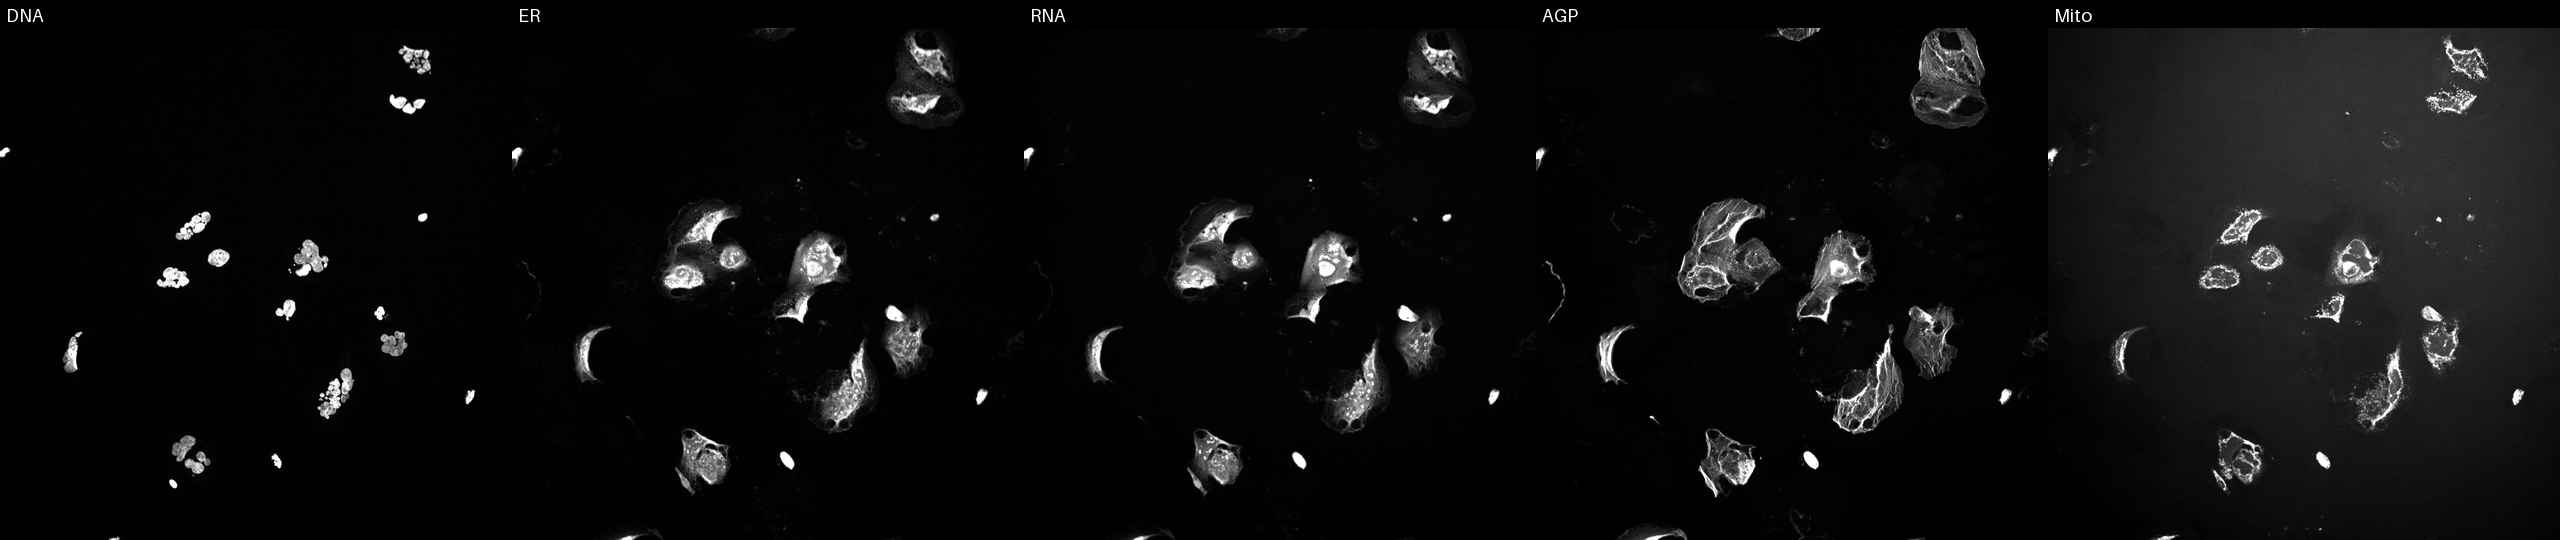
The five panels, left to right, show DNA, ER, RNA, AGP, and Mito. U2OS osteosarcoma cells treated with a small-molecule compound (InChIKey QXRSDHAAWVKZLJ-UHFFFAOYSA-N) [SMILES: CC(=Cc1csc(C)n1)C1CC2OC2(C)CCCC(C)C(O)C(C)C(=O)C(C)(C)C(O)CC(=O)O1]. Cell Painting assay, JUMP-CP dataset. Source 10, plate Dest210726-160150, well D10.